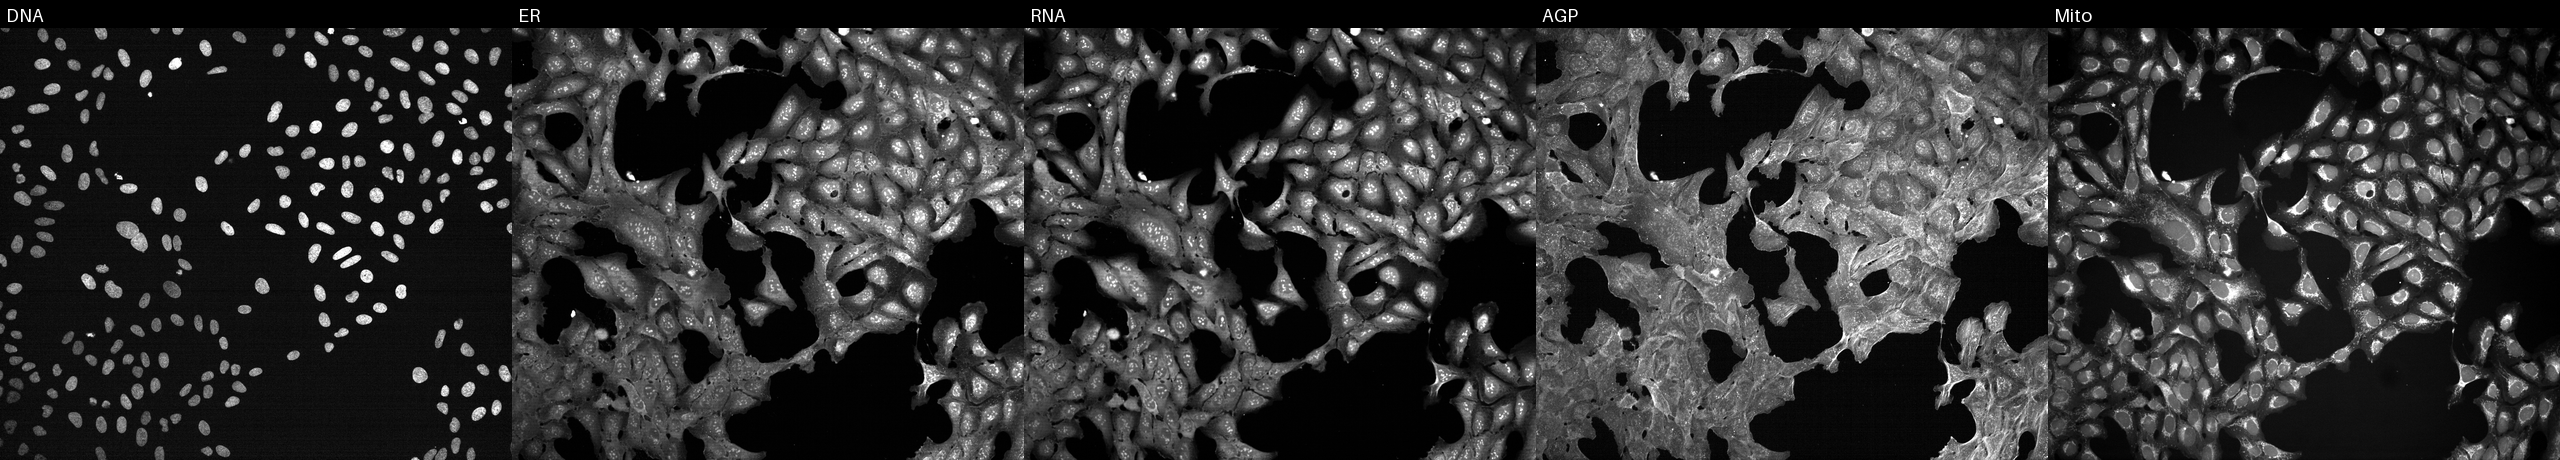
From left to right: DNA, ER, RNA, AGP, and Mito. U2OS osteosarcoma cells treated with a small-molecule compound. Cell Painting assay, JUMP-CP dataset.